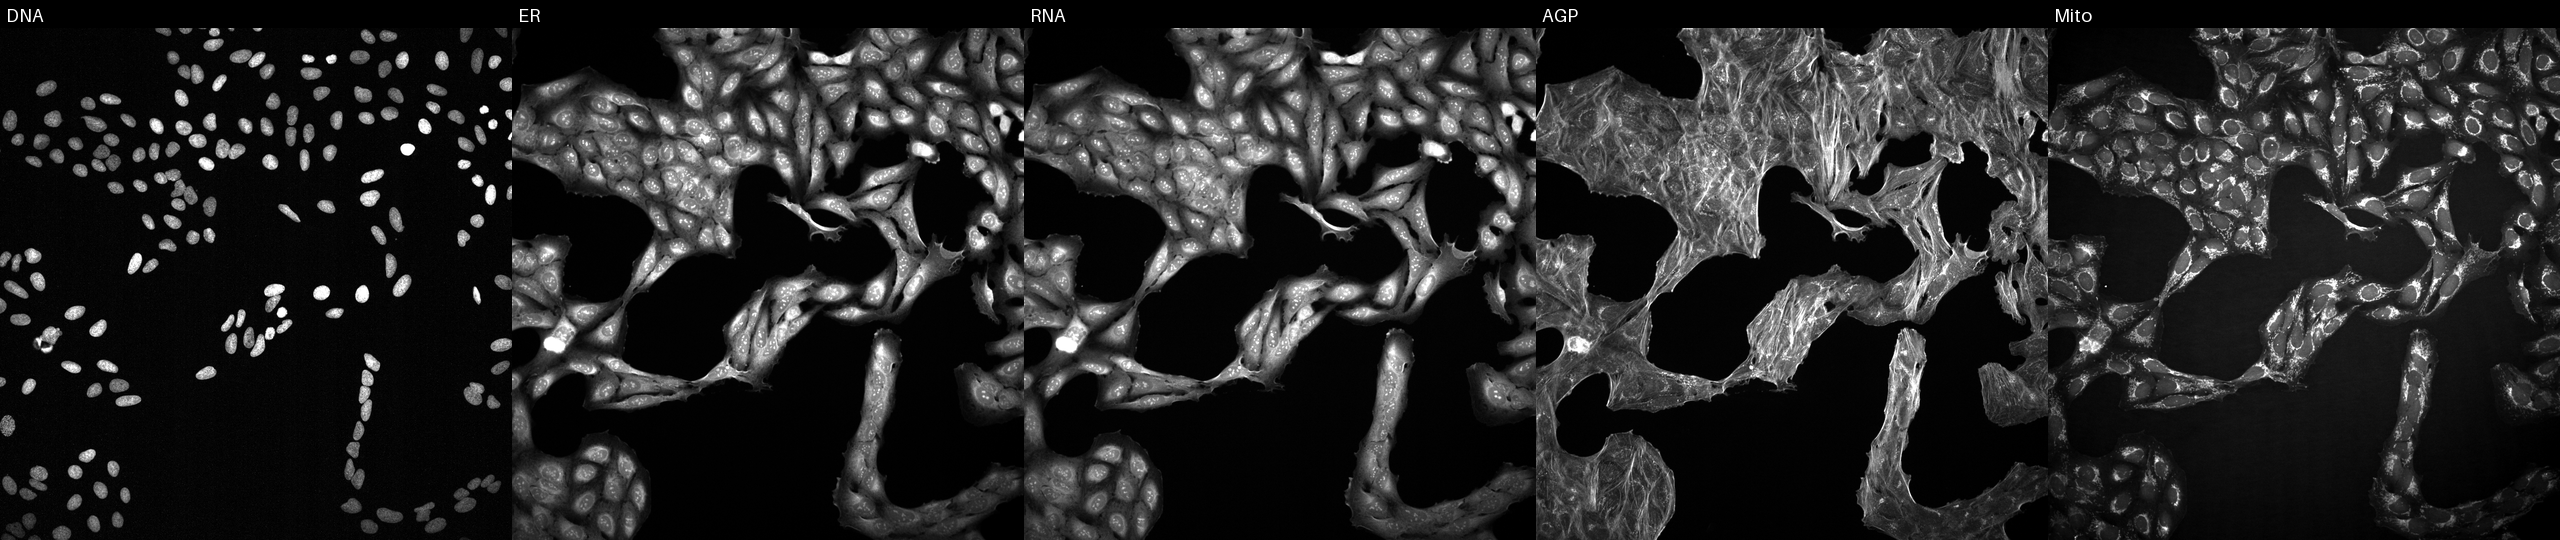
U2OS cells, Cell Painting assay, treated with dexamethasone (positive-control compound). The five panels, left to right, show DNA (nuclei); ER (endoplasmic reticulum); RNA (nucleoli and cytoplasmic RNA); AGP (actin cytoskeleton, Golgi, and plasma membrane); Mito (mitochondria). Each panel is percentile-stretched 16-bit fluorescence. Source 2, plate 1053601763, well O24.